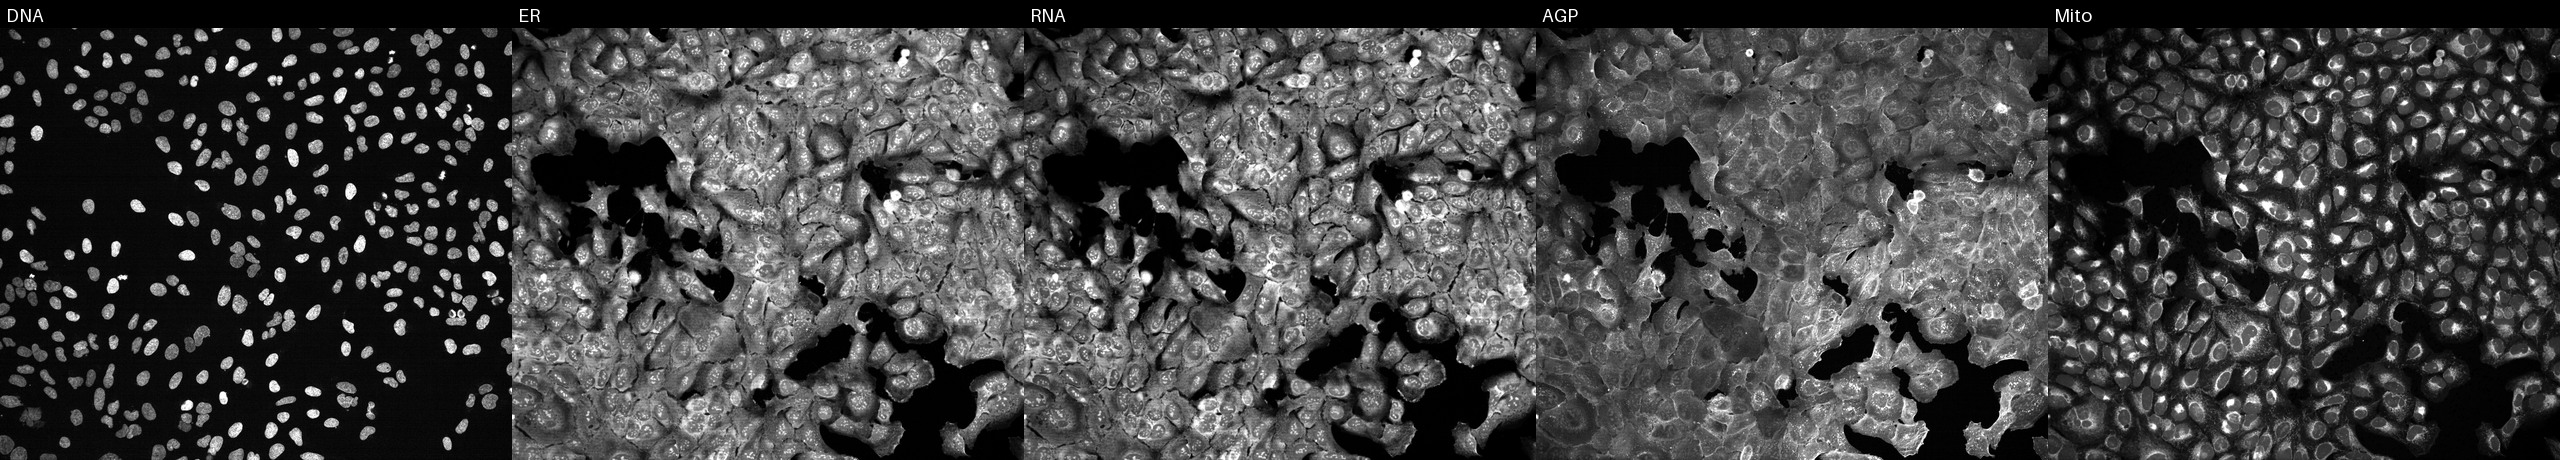
High-content fluorescence microscopy (Cell Painting). Cell line: U2OS. Perturbation: with NPM1 knocked out by CRISPR. From left to right: Hoechst 33342, concanavalin A, SYTO 14, phalloidin and WGA, MitoTracker.